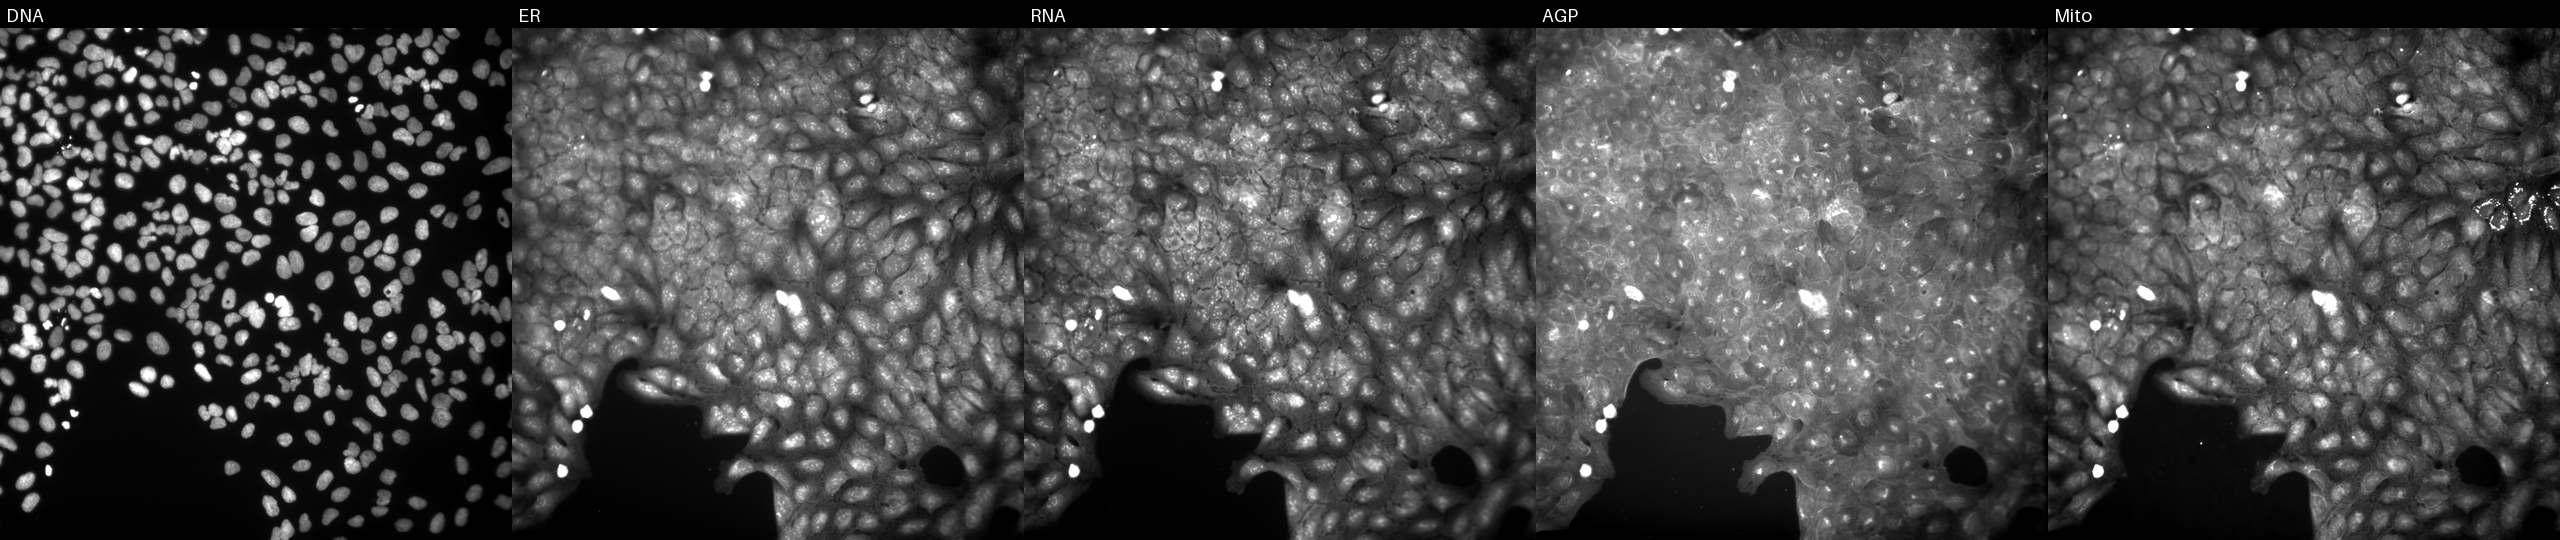
High-content fluorescence microscopy (Cell Painting). Cell line: U2OS. Perturbation: exposed to a small-molecule compound [SMILES: CCN(CC)C(=O)c1c(NC(=O)c2ccccc2)sc2c1CCCC2] (JUMP id JCP2022_029419). The five panels, left to right, show DNA, ER, RNA, AGP, and Mito. Source 9, plate GR00003382, well P44.